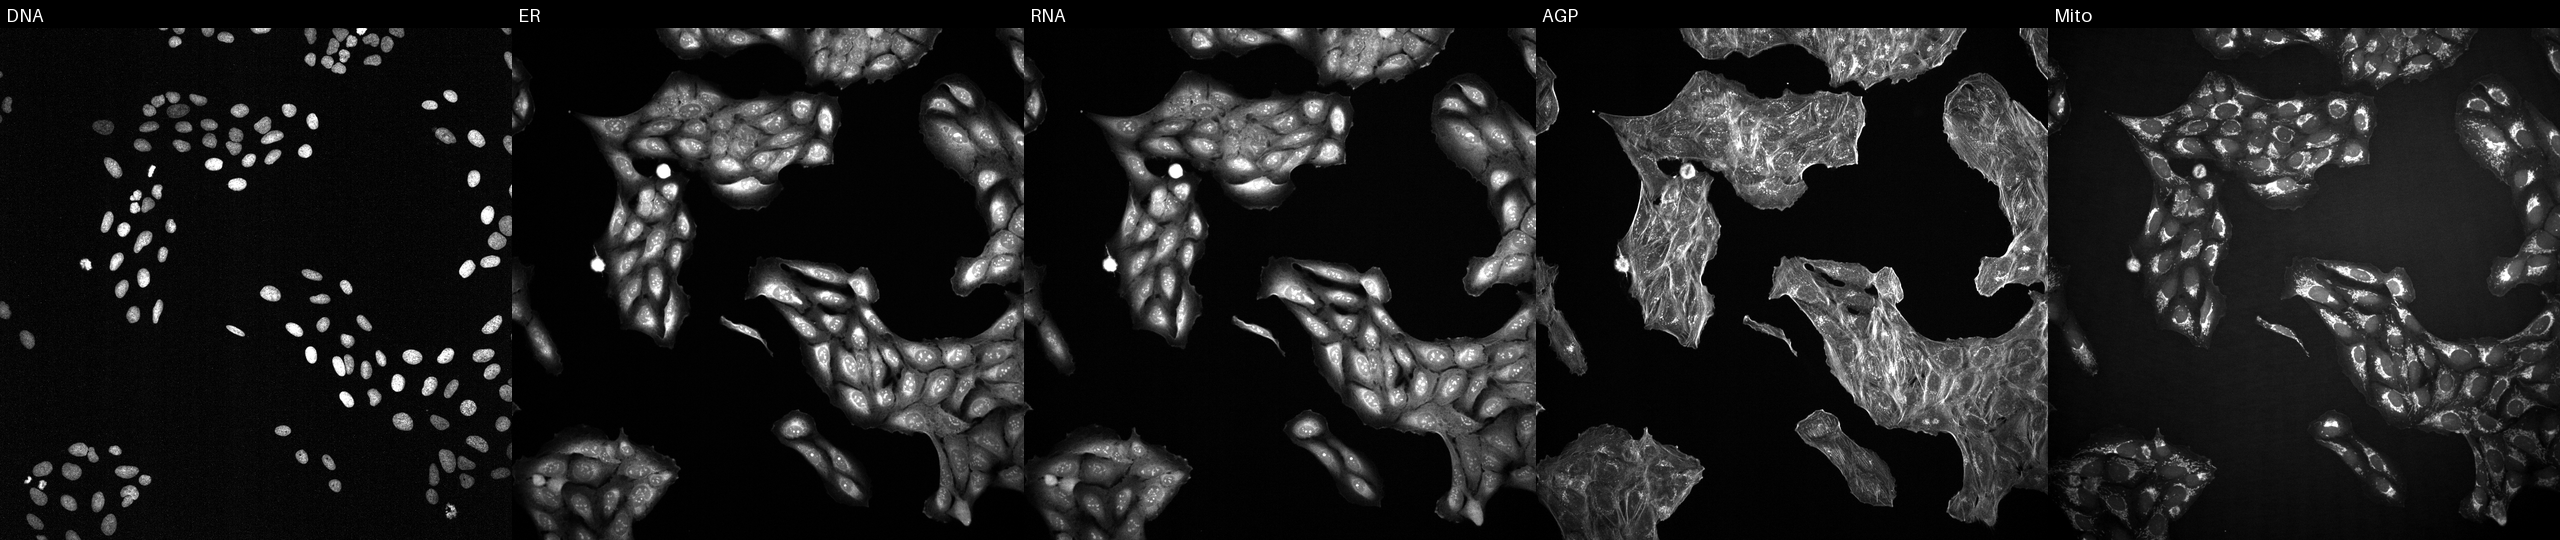
JUMP Cell Painting — TARGET2 plate. U2OS cells treated with a small-molecule compound (InChIKey KAQKFAOMNZTLHT-UHFFFAOYSA-N). Panels show, left to right, DNA, ER, RNA, AGP, and Mito.